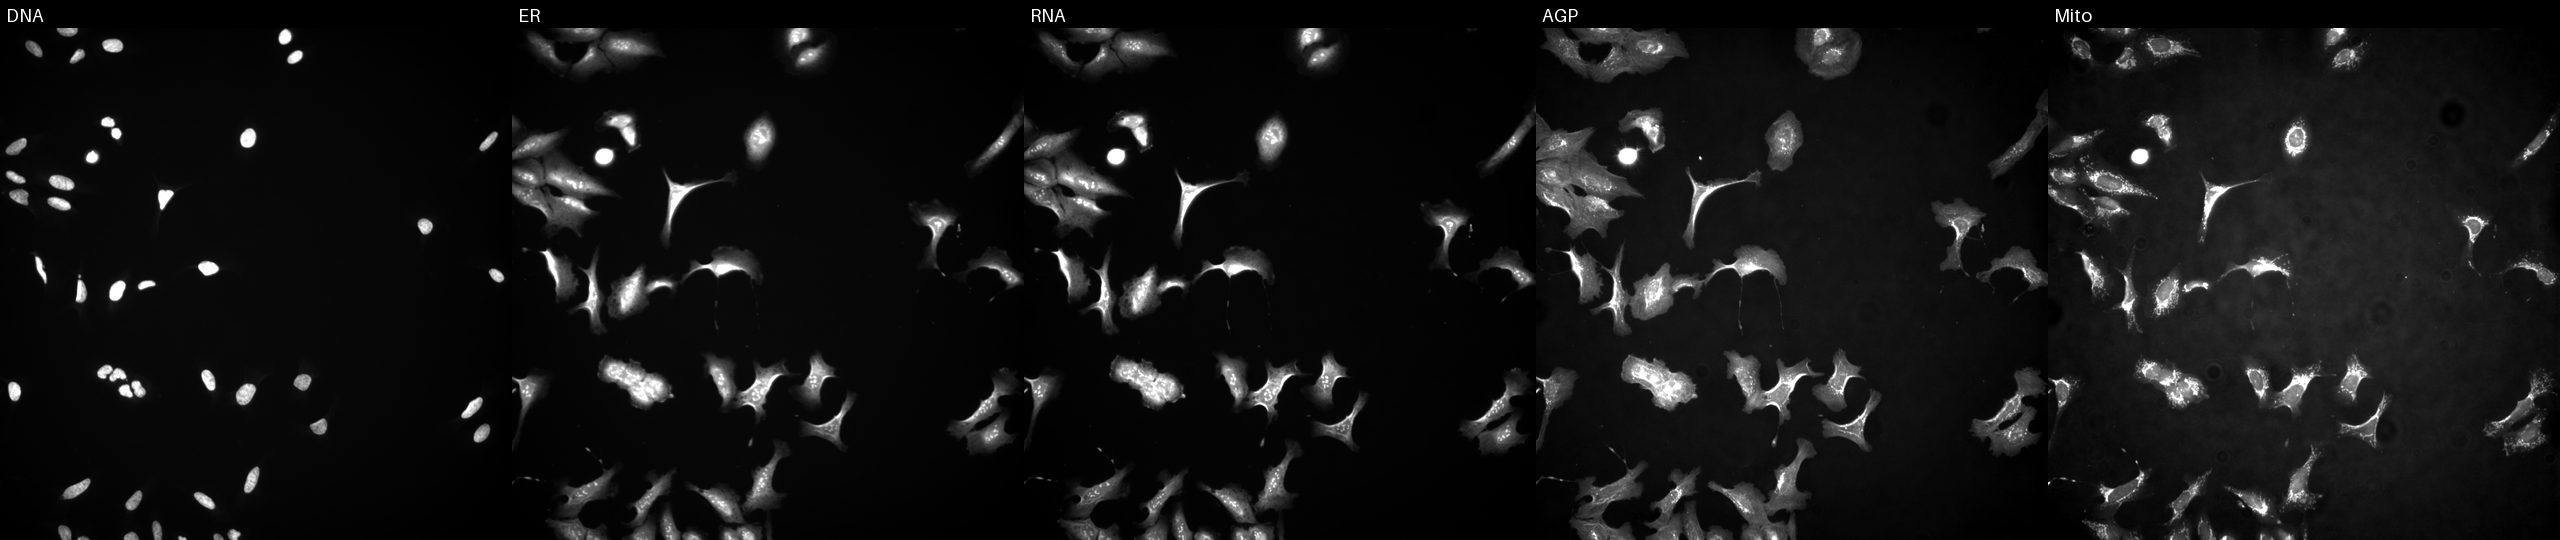
High-content fluorescence microscopy (Cell Painting). Cell line: U2OS. Perturbation: overexpressing ZNF689 via ORF transduction. From left to right: DNA, ER, RNA, AGP, and Mito. Source 4, plate BR00117035, well M06.